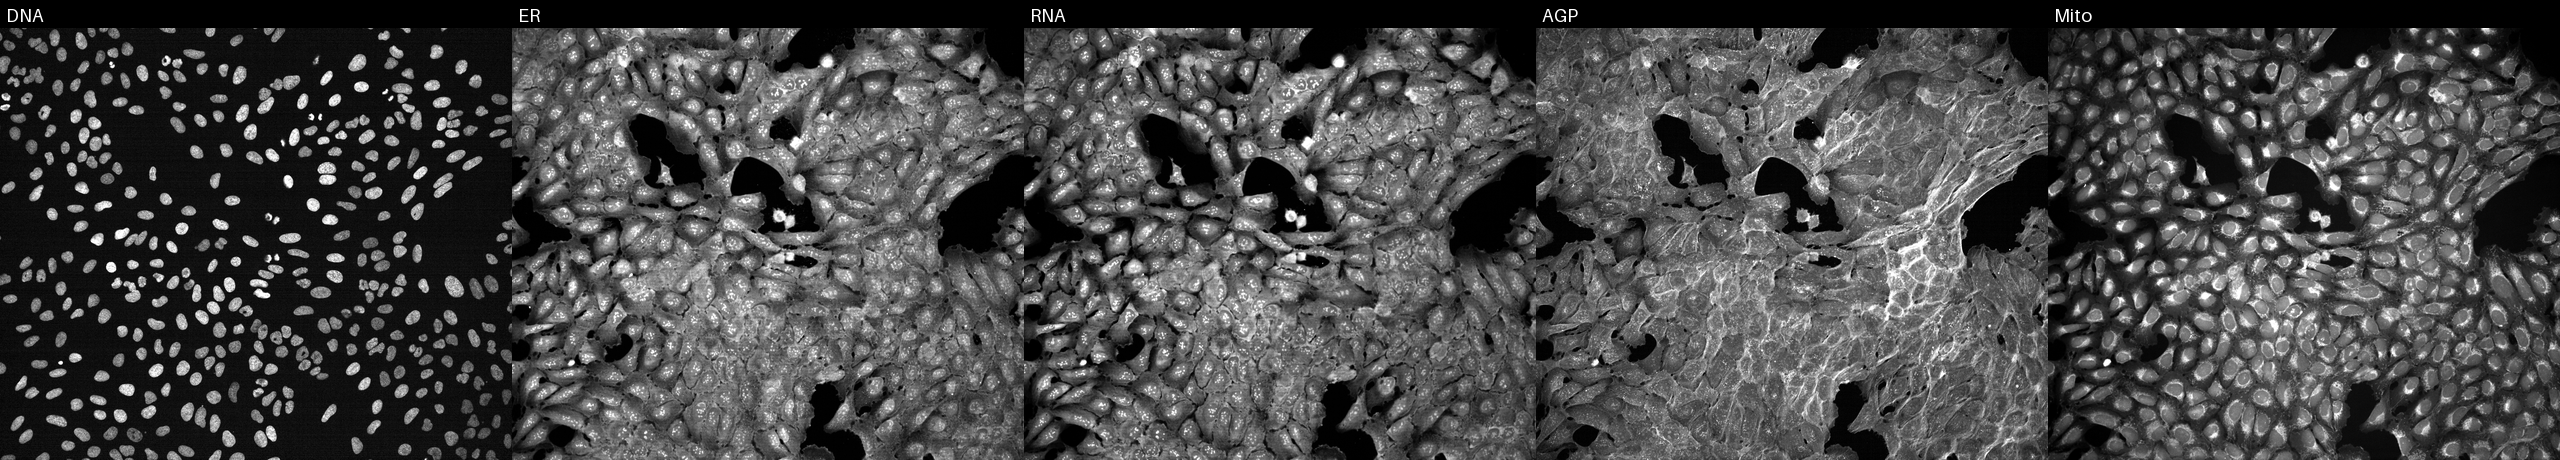
Panels show, left to right, DNA (nuclei); ER (endoplasmic reticulum); RNA (nucleoli and cytoplasmic RNA); AGP (actin cytoskeleton, Golgi, and plasma membrane); Mito (mitochondria). U2OS osteosarcoma cells exposed to a small-molecule compound (JUMP id JCP2022_061437). Cell Painting assay, JUMP-CP dataset. Source 7, plate CP3-SC1-25, well B18.